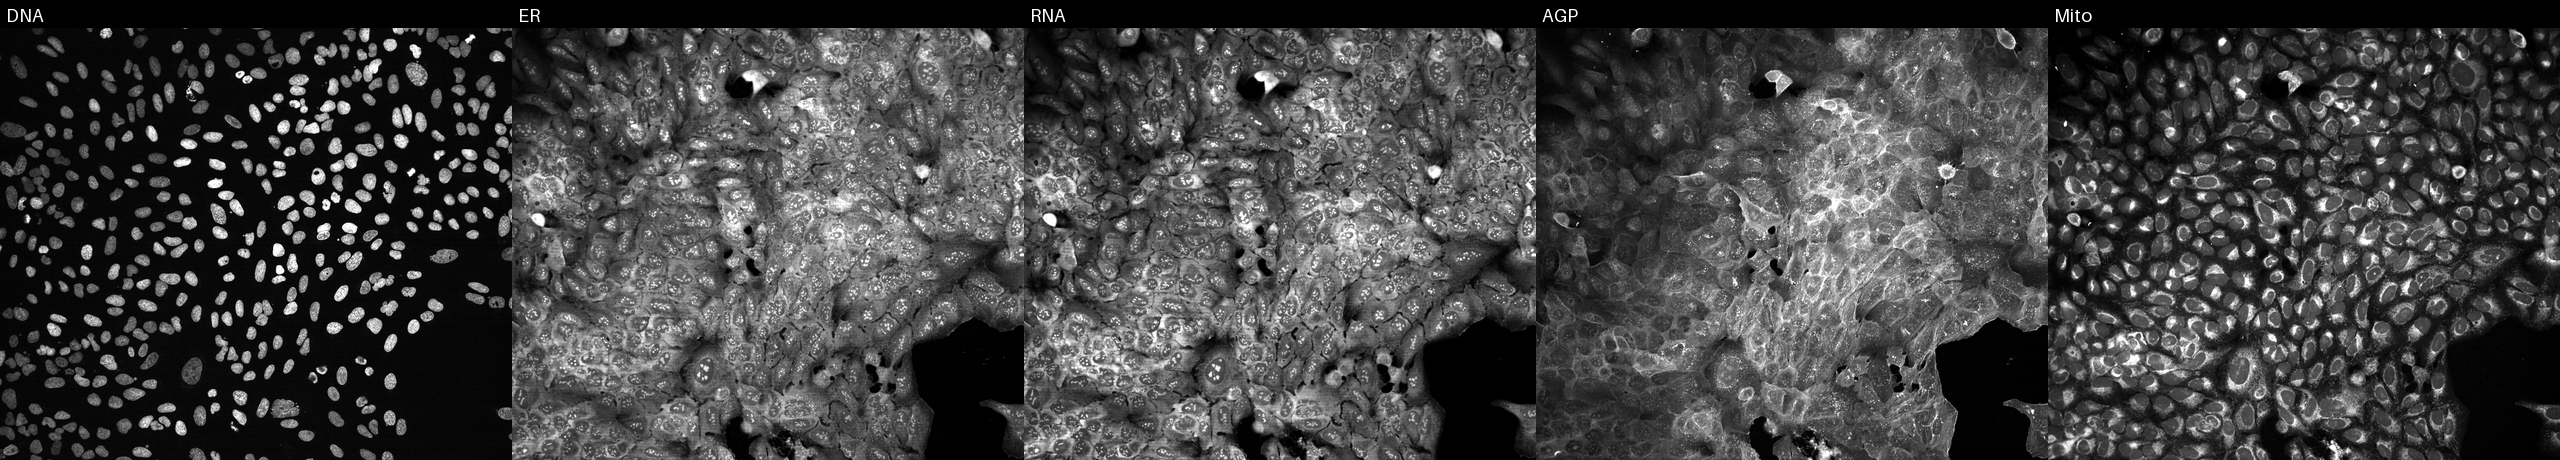
This image strip shows the five Cell Painting channels for a single field of U2OS cells with ADAMTS20 knocked out by CRISPR (JUMP id JCP2022_800197). Channels (left→right): DNA, ER, RNA, AGP, and Mito.